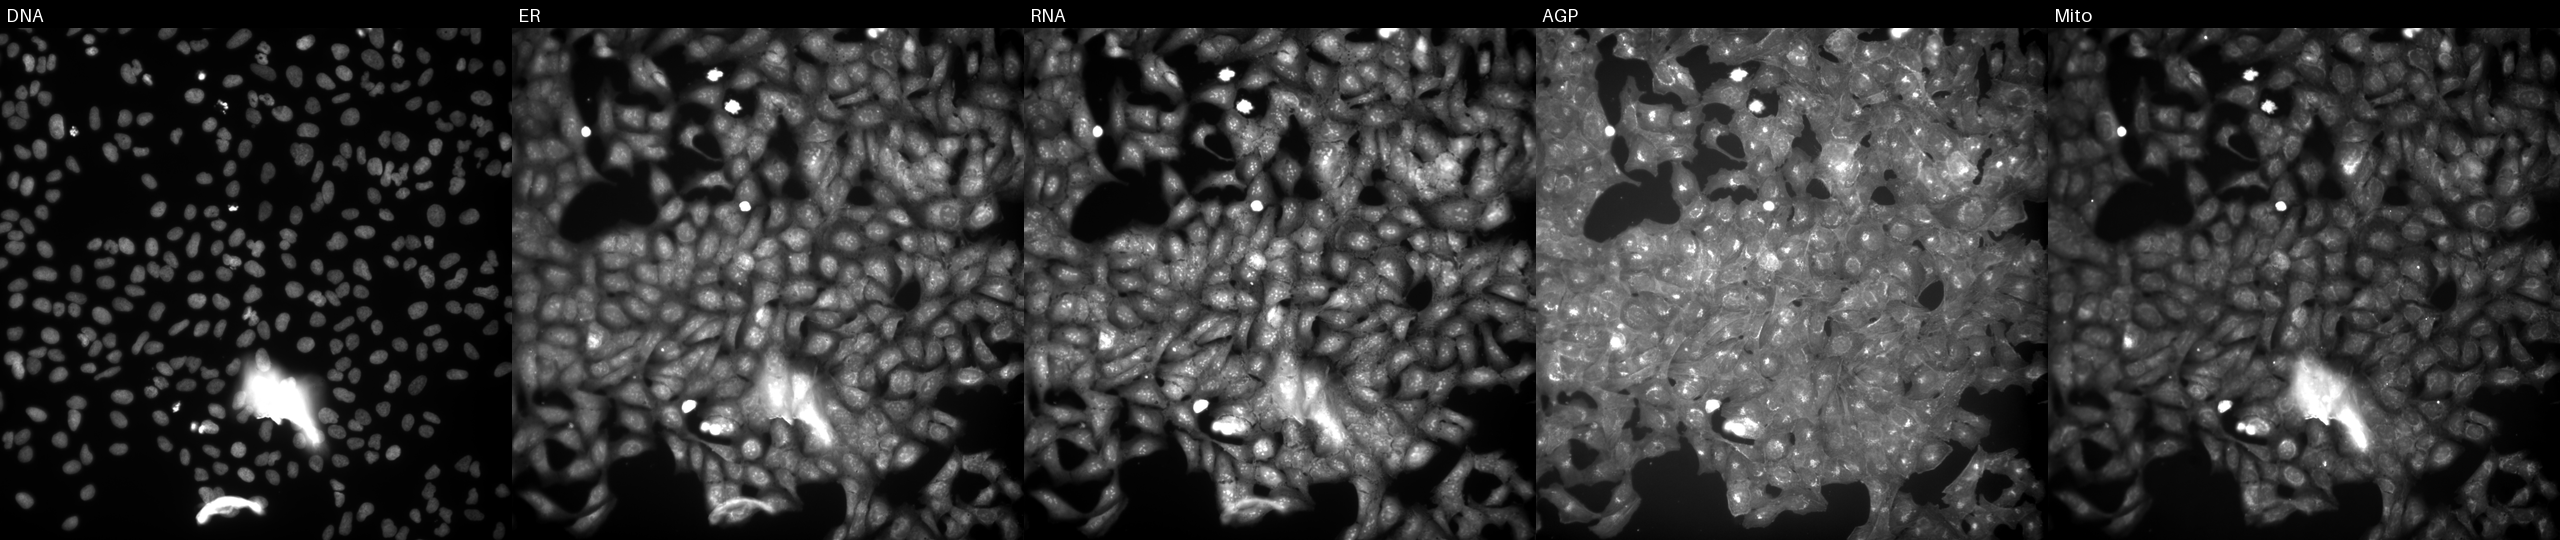
JUMP Cell Painting — COMPOUND plate. U2OS cells exposed to the positive-control compound NVS-PAK1-1. Panels show, left to right, DNA, ER, RNA, AGP, and Mito. Source 9, plate GR00003381, well F48.